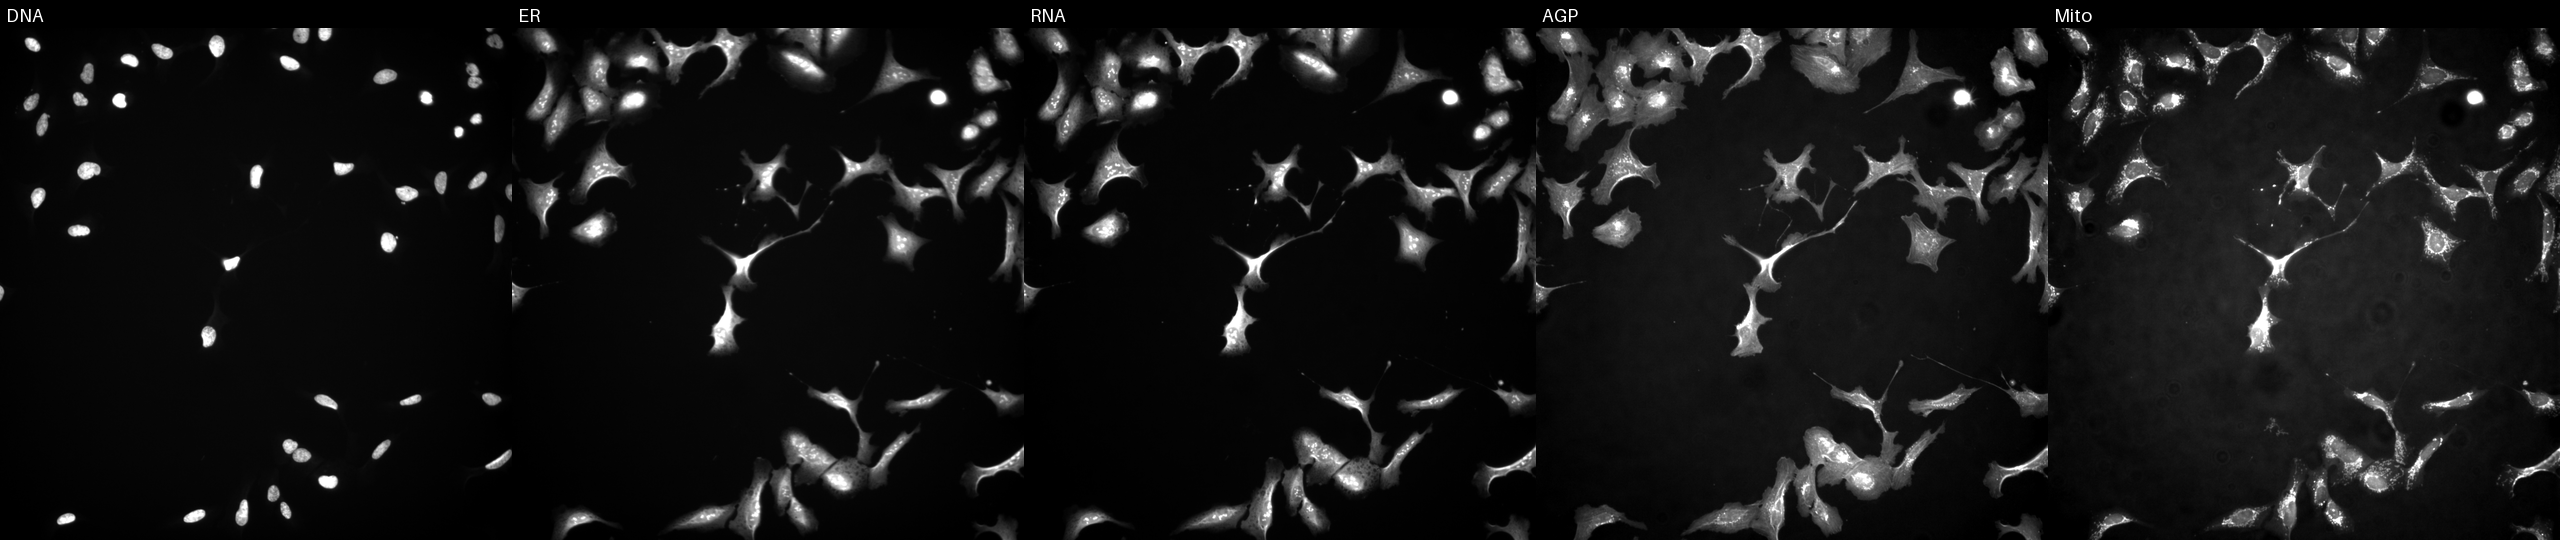
Five-channel Cell Painting image of U2OS cells expressing LacZ (ORF negative control). The five panels, left to right, show Hoechst 33342, concanavalin A, SYTO 14, phalloidin and WGA, MitoTracker. Source 4, plate BR00117035, well I11.